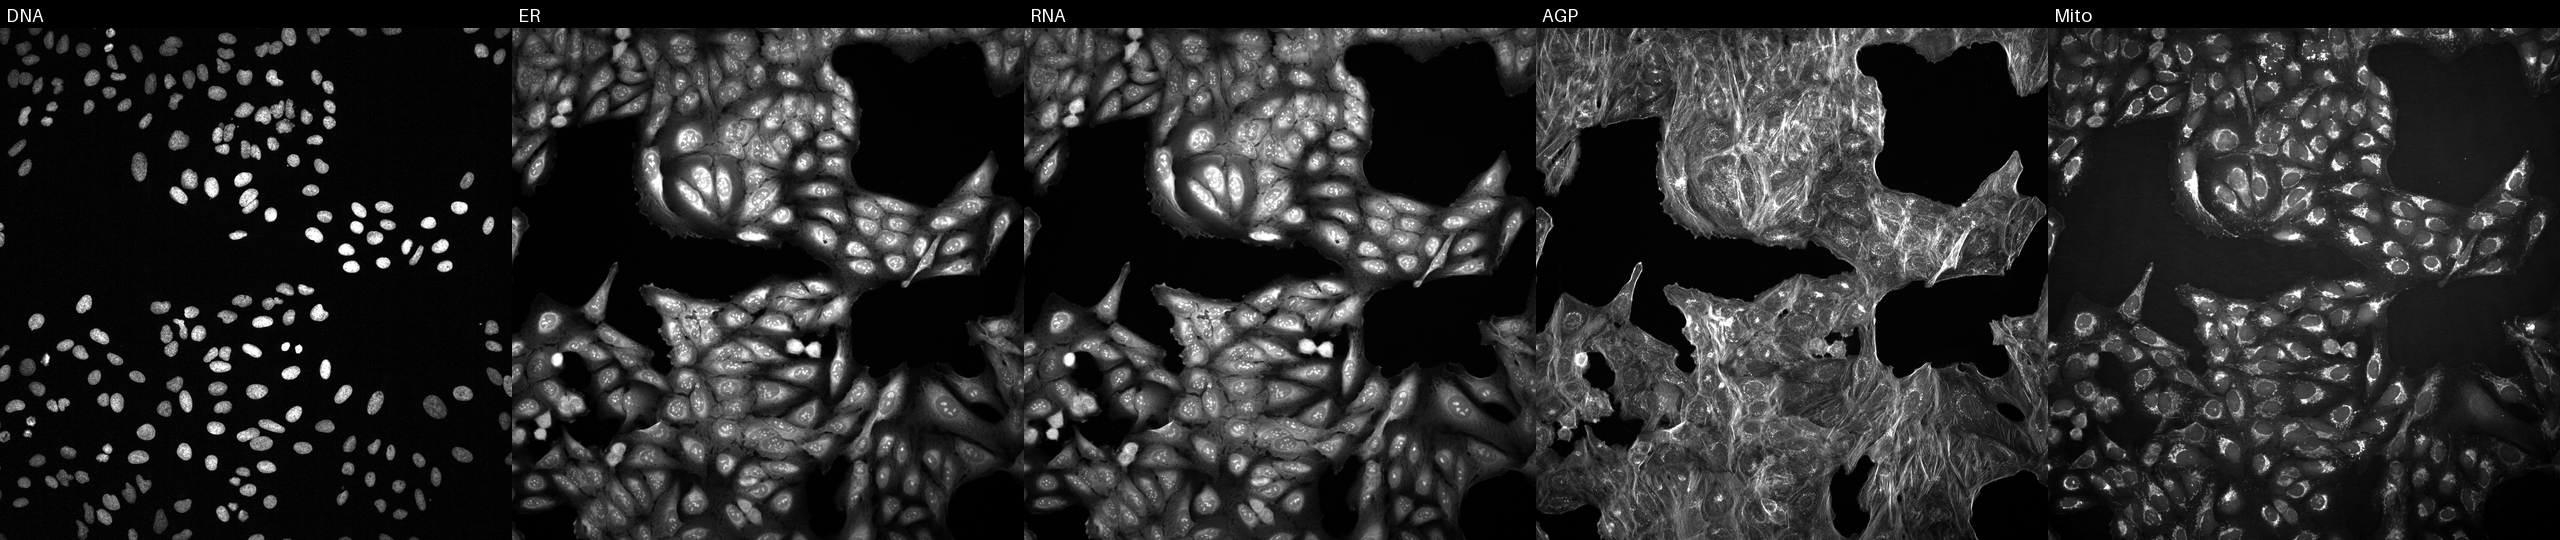
High-content fluorescence microscopy (Cell Painting). Cell line: U2OS. Perturbation: with an unidentified perturbation (not annotated in JUMP metadata). Panels show, left to right, Hoechst 33342, concanavalin A, SYTO 14, phalloidin and WGA, MitoTracker.